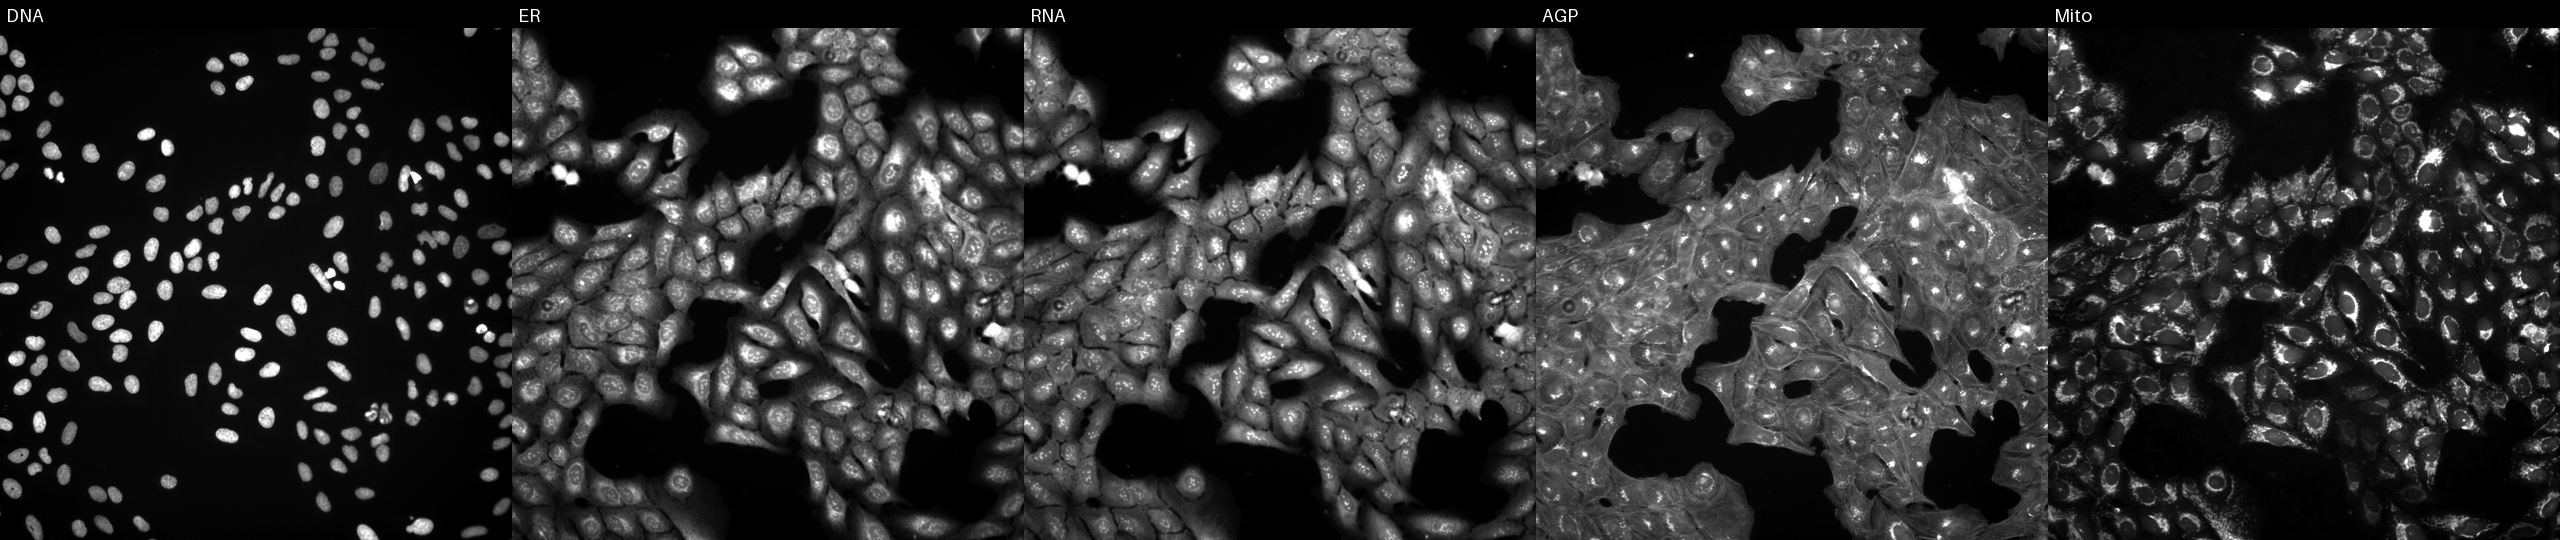
This image strip shows the five Cell Painting channels for a single field of U2OS cells treated with a small-molecule compound (InChIKey CRBJWYBWYYKQBO-UHFFFAOYSA-N) (JUMP id JCP2022_012933). The five panels, left to right, show DNA, ER, RNA, AGP, and Mito.